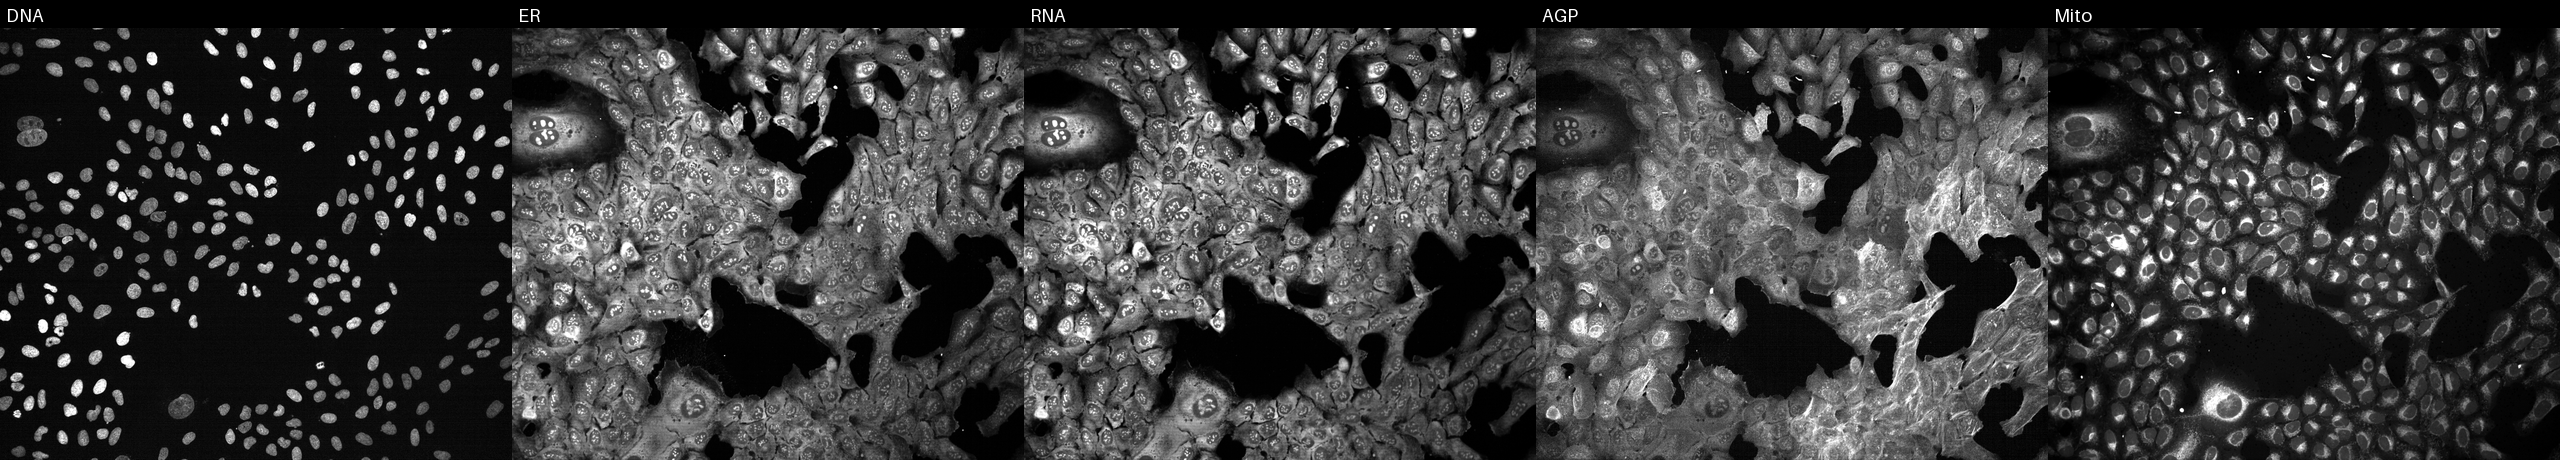
U2OS cells, Cell Painting assay, CRISPR-edited to disrupt NCK1 (JUMP id JCP2022_804448). The five panels, left to right, show DNA, ER, RNA, AGP, and Mito. Each panel is percentile-stretched 16-bit fluorescence.